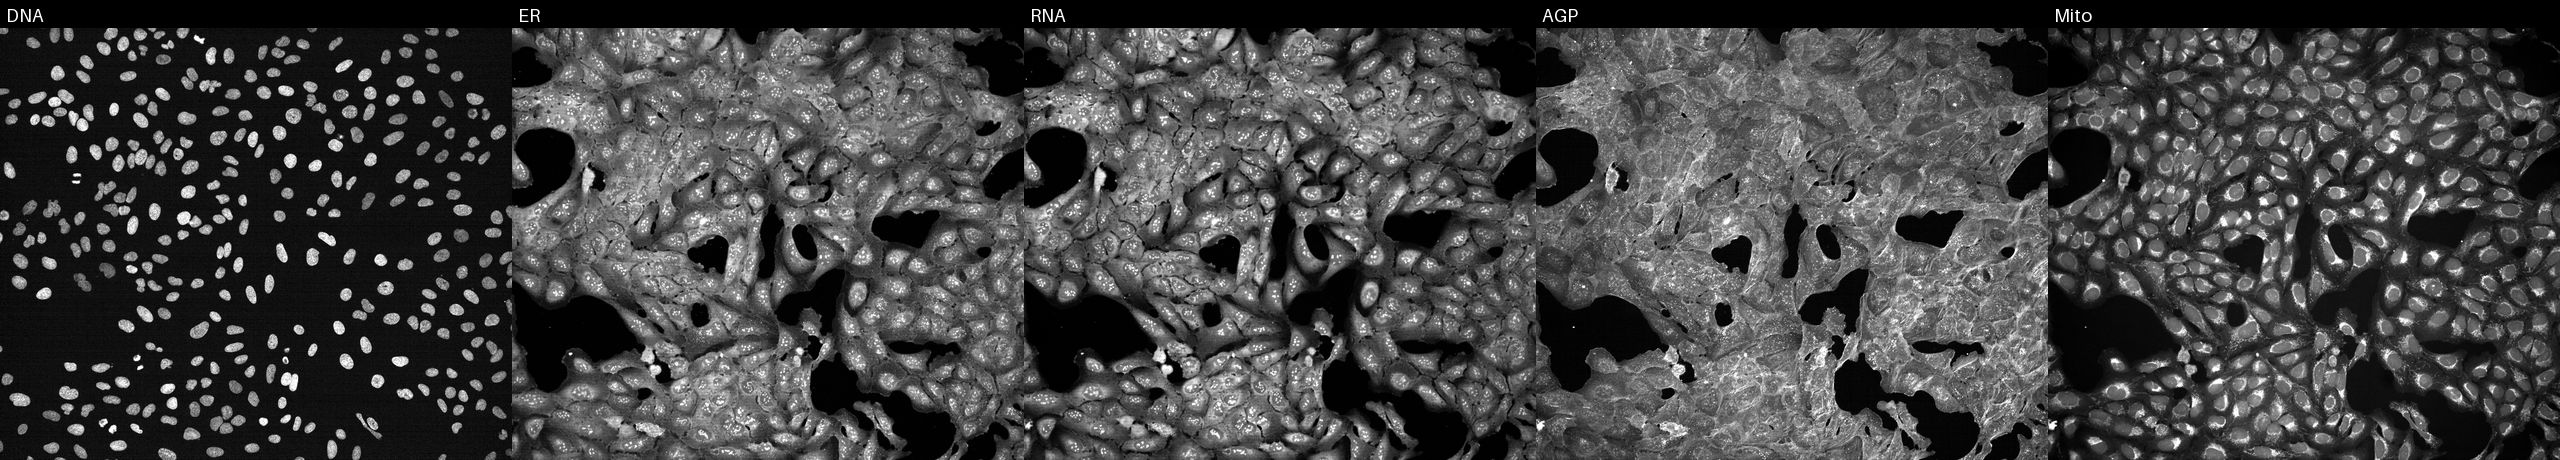
JUMP Cell Painting — TARGET2 plate. U2OS cells treated with DMSO vehicle only (negative control). Channels (left→right): Hoechst 33342, concanavalin A, SYTO 14, phalloidin and WGA, MitoTracker.